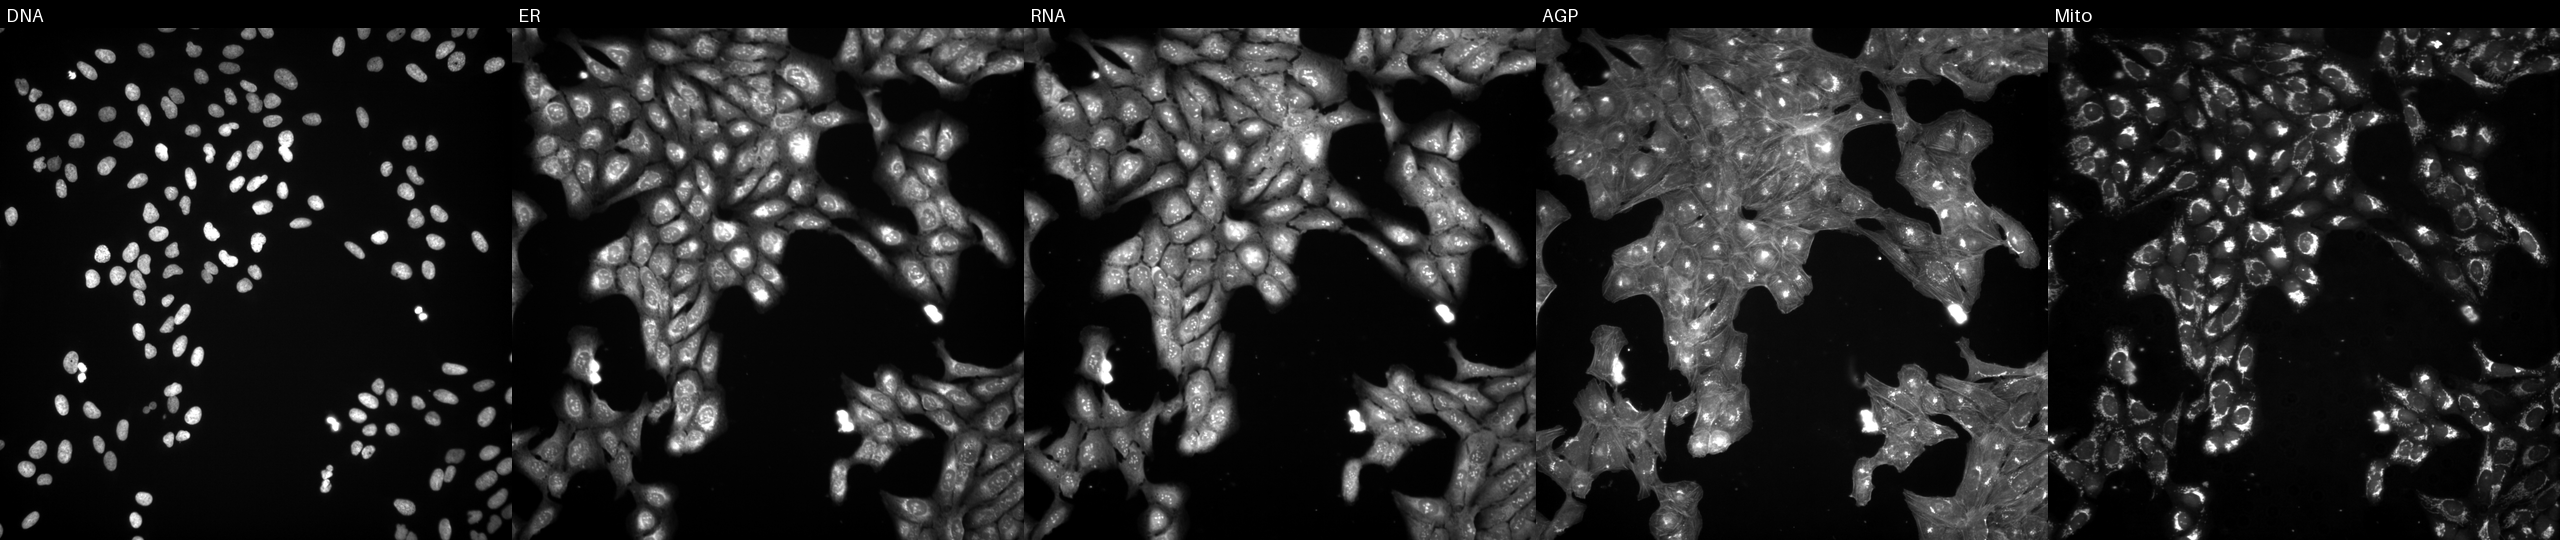
This image strip shows the five Cell Painting channels for a single field of U2OS cells exposed to a small-molecule compound (InChIKey TXZPMHLMPKIUGK-UHFFFAOYSA-N) (JUMP id JCP2022_087474). Panels show, left to right, DNA (nuclei); ER (endoplasmic reticulum); RNA (nucleoli and cytoplasmic RNA); AGP (actin cytoskeleton, Golgi, and plasma membrane); Mito (mitochondria). Source 3, plate JCPQC052, well C06.